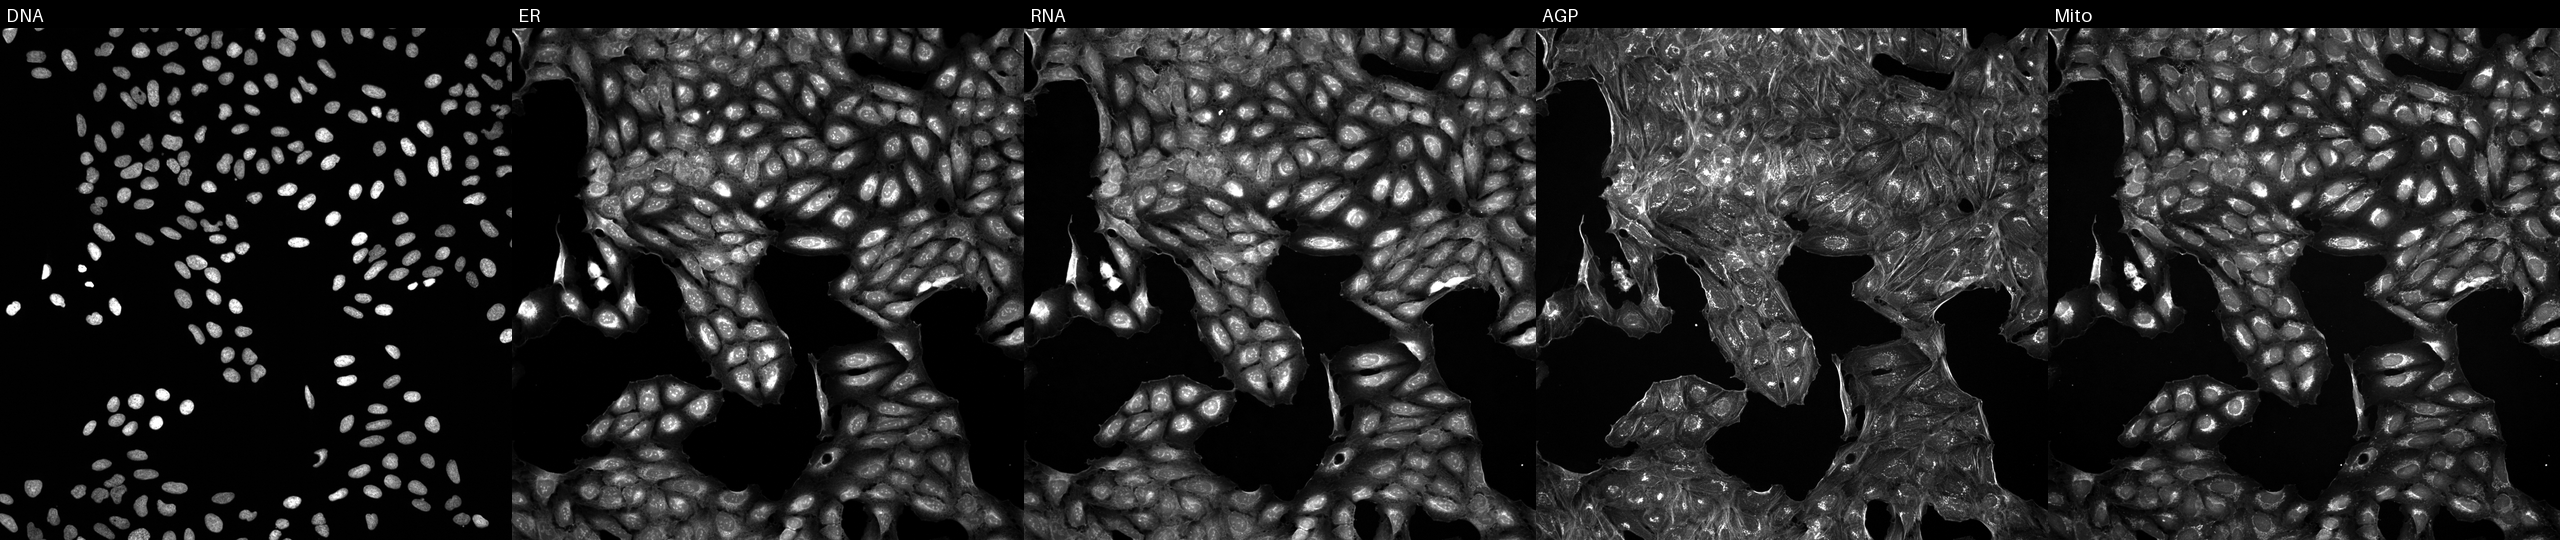
JUMP Cell Painting — COMPOUND plate. U2OS cells exposed to a small-molecule compound (InChIKey SGRLJARPOLPRDR-UHFFFAOYSA-N). The five panels, left to right, show DNA (nuclei); ER (endoplasmic reticulum); RNA (nucleoli and cytoplasmic RNA); AGP (actin cytoskeleton, Golgi, and plasma membrane); Mito (mitochondria). Source 5, plate APTJUM105, well D15.